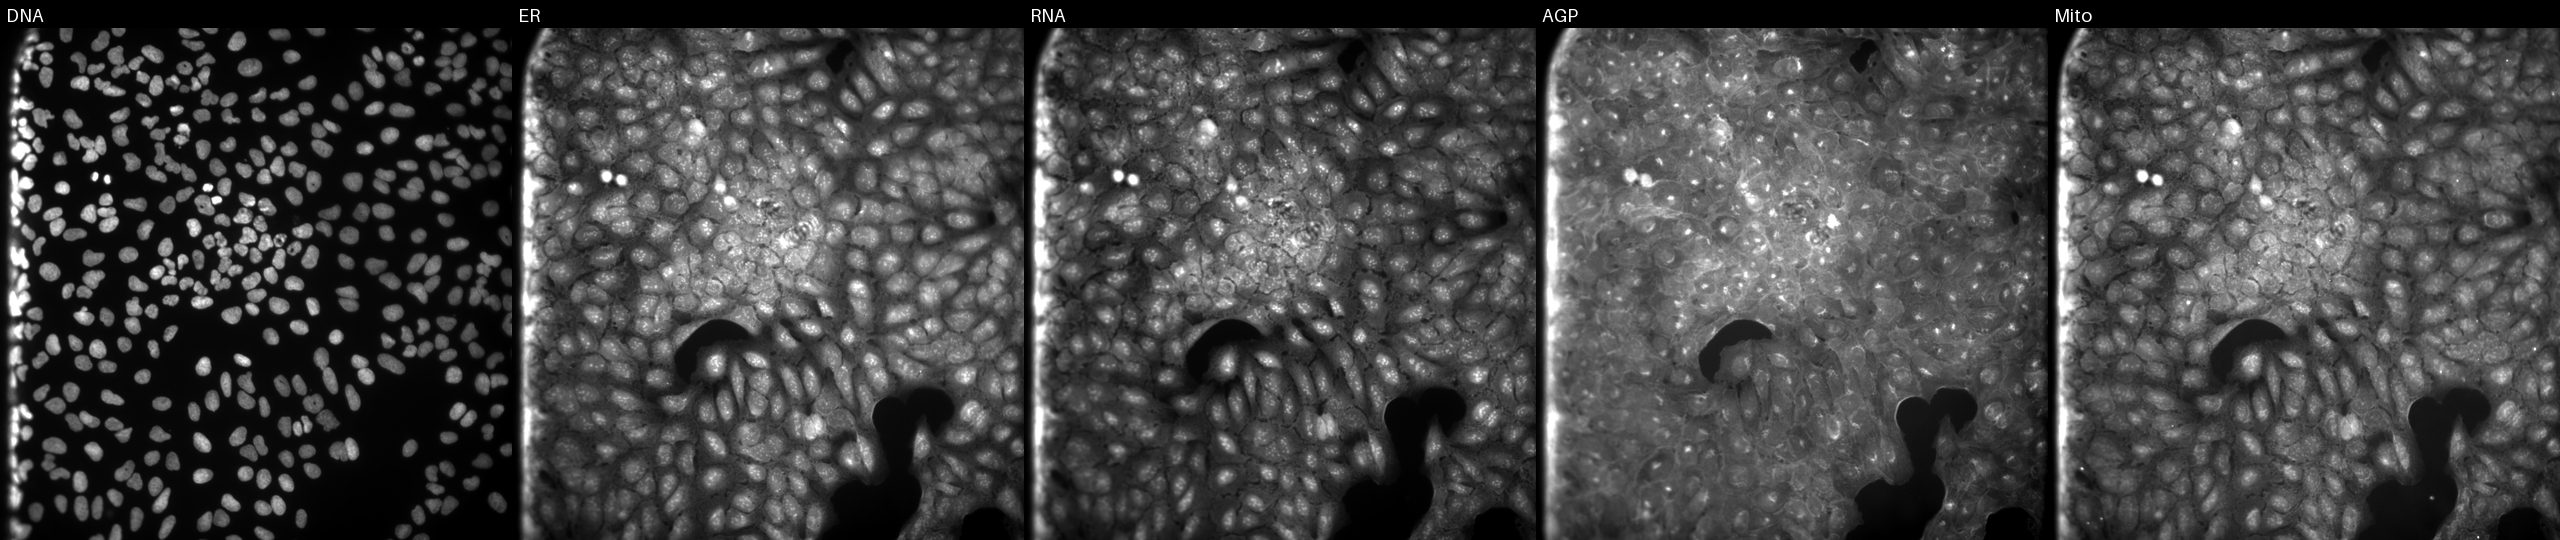
High-content fluorescence microscopy (Cell Painting). Cell line: U2OS. Perturbation: treated with DMSO vehicle only (negative control) (JUMP id JCP2022_033924). Panels show, left to right, Hoechst 33342, concanavalin A, SYTO 14, phalloidin and WGA, MitoTracker. Source 9, plate GR00003381, well T02.